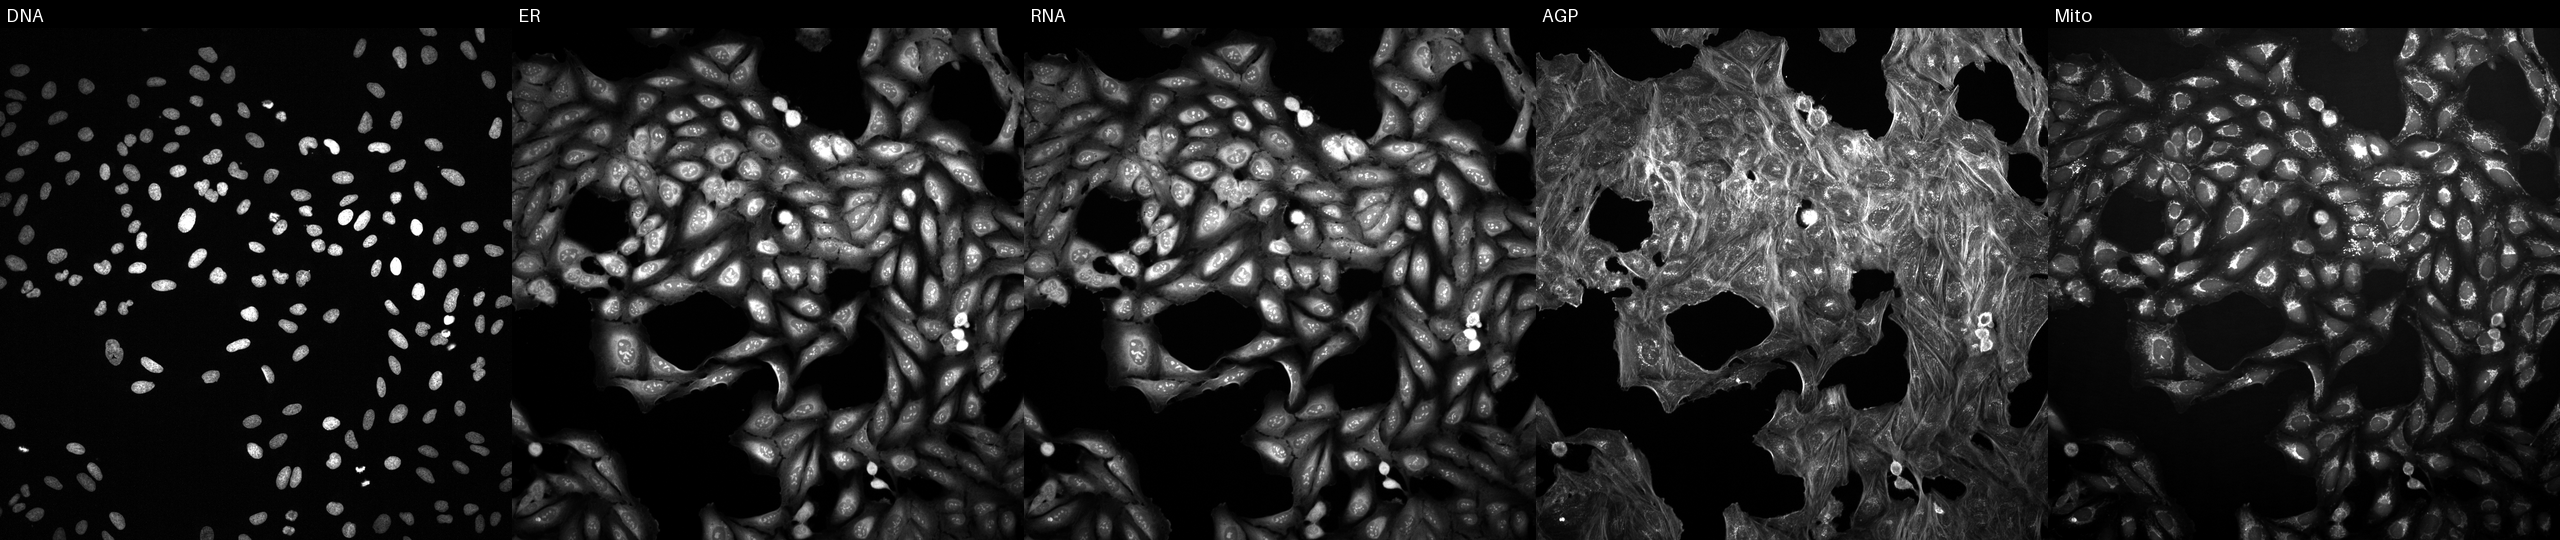
From left to right: Hoechst 33342, concanavalin A, SYTO 14, phalloidin and WGA, MitoTracker. U2OS osteosarcoma cells treated with a small-molecule compound (InChIKey QUIIIYITNGOFEI-UHFFFAOYSA-N). Cell Painting assay, JUMP-CP dataset.